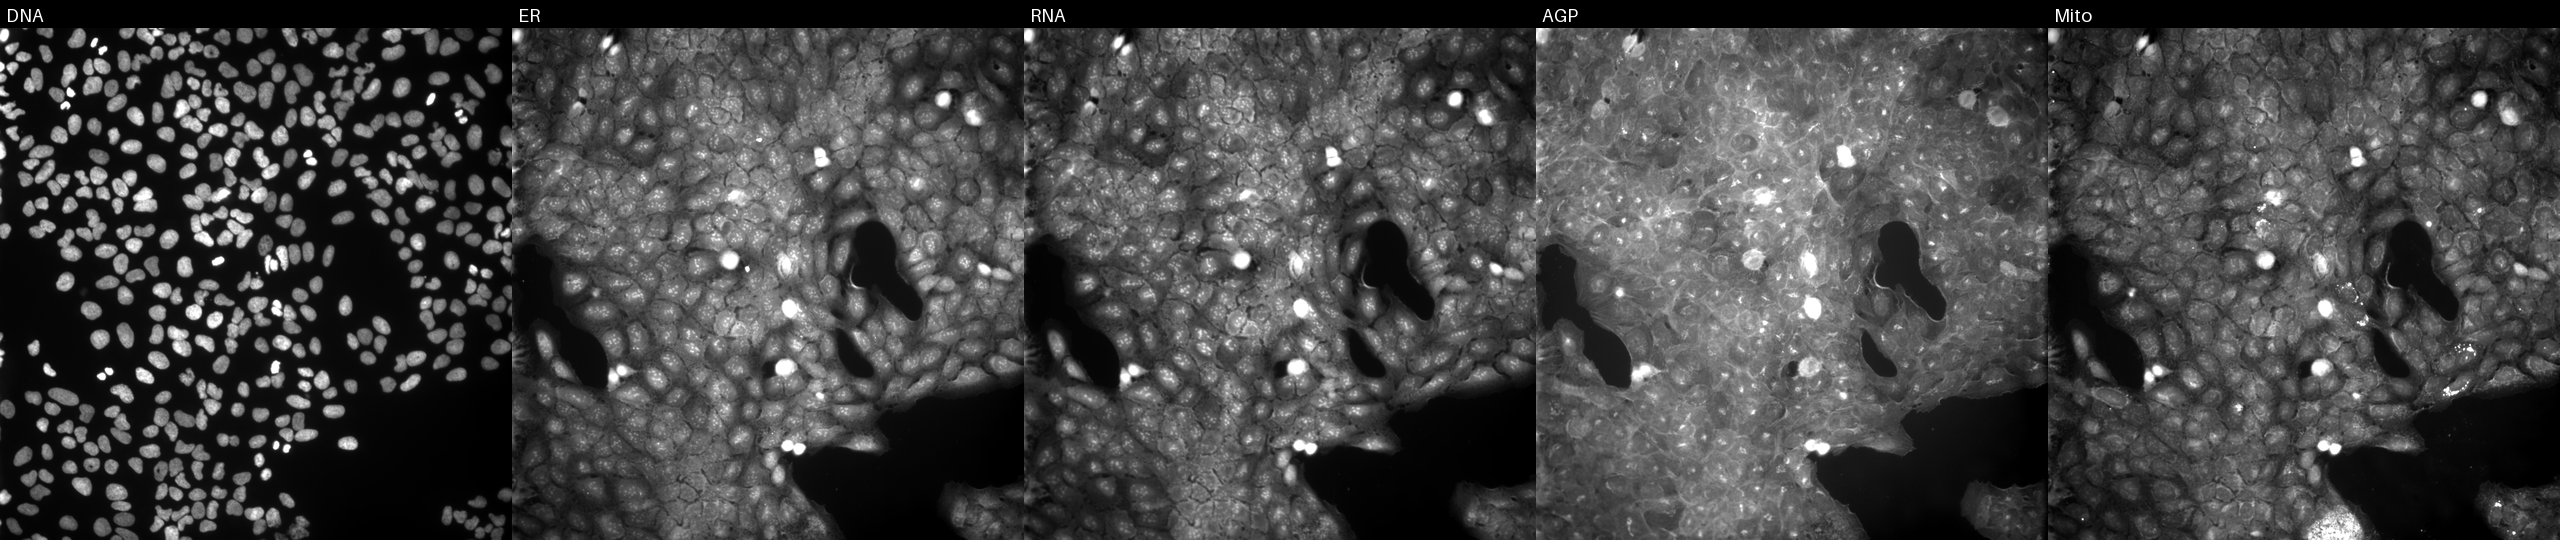
From left to right: Hoechst 33342, concanavalin A, SYTO 14, phalloidin and WGA, MitoTracker. U2OS osteosarcoma cells perturbed with a small-molecule compound [SMILES: CN1C(=O)C(O)(CC(=O)C=Cc2ccco2)c2ccccc21]. Cell Painting assay, JUMP-CP dataset.